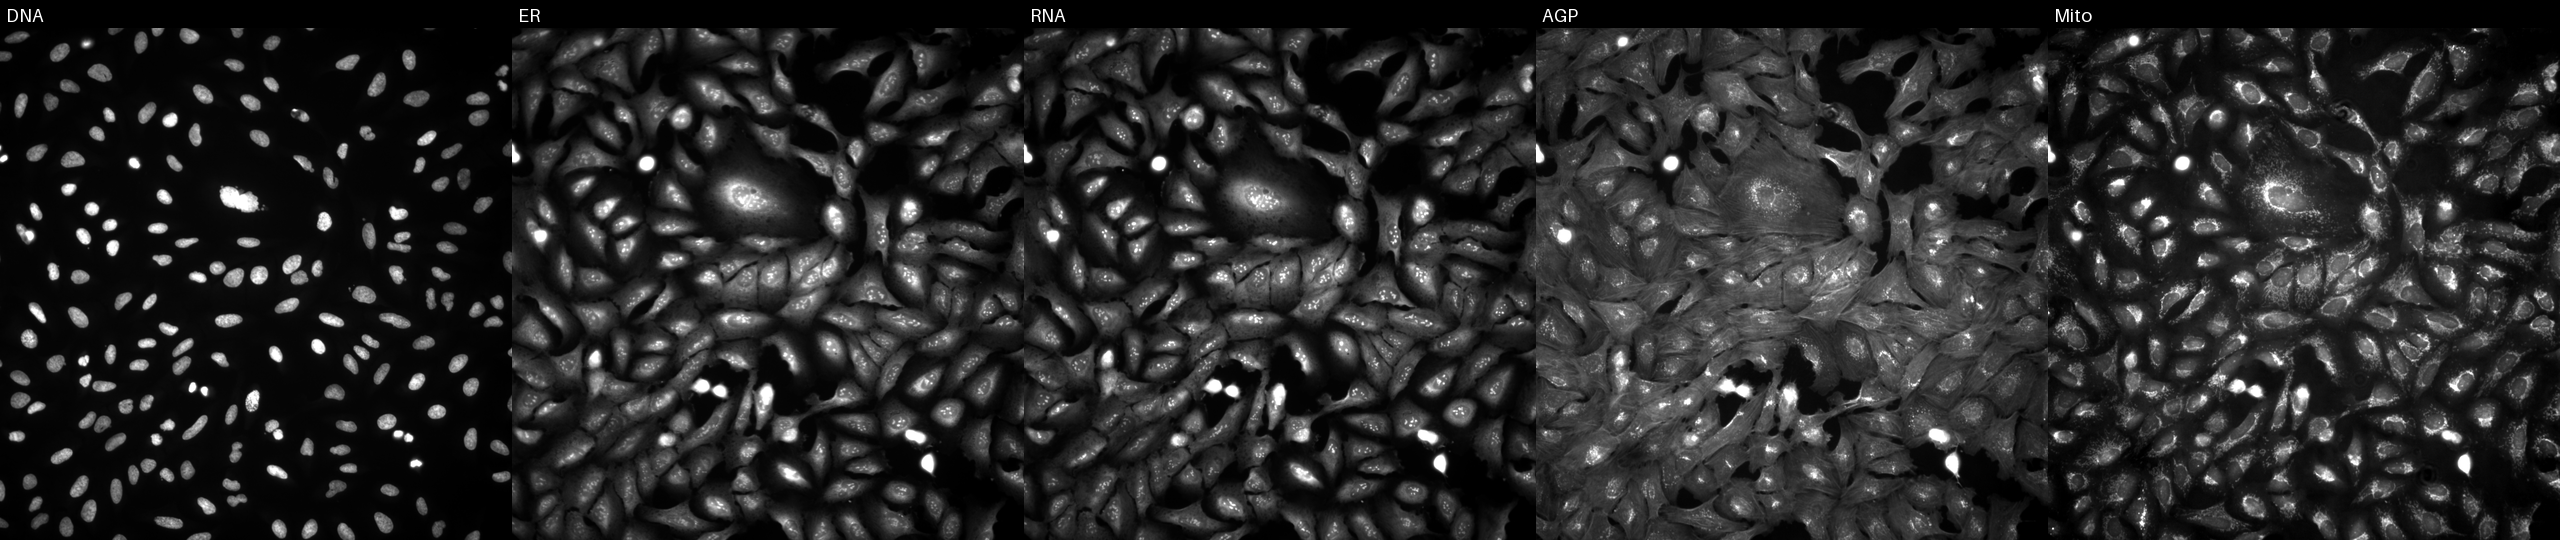
Five-channel Cell Painting image of U2OS cells transduced with an ORF construct for CXorf56 (JUMP id JCP2022_908234). The five panels, left to right, show Hoechst 33342, concanavalin A, SYTO 14, phalloidin and WGA, MitoTracker.